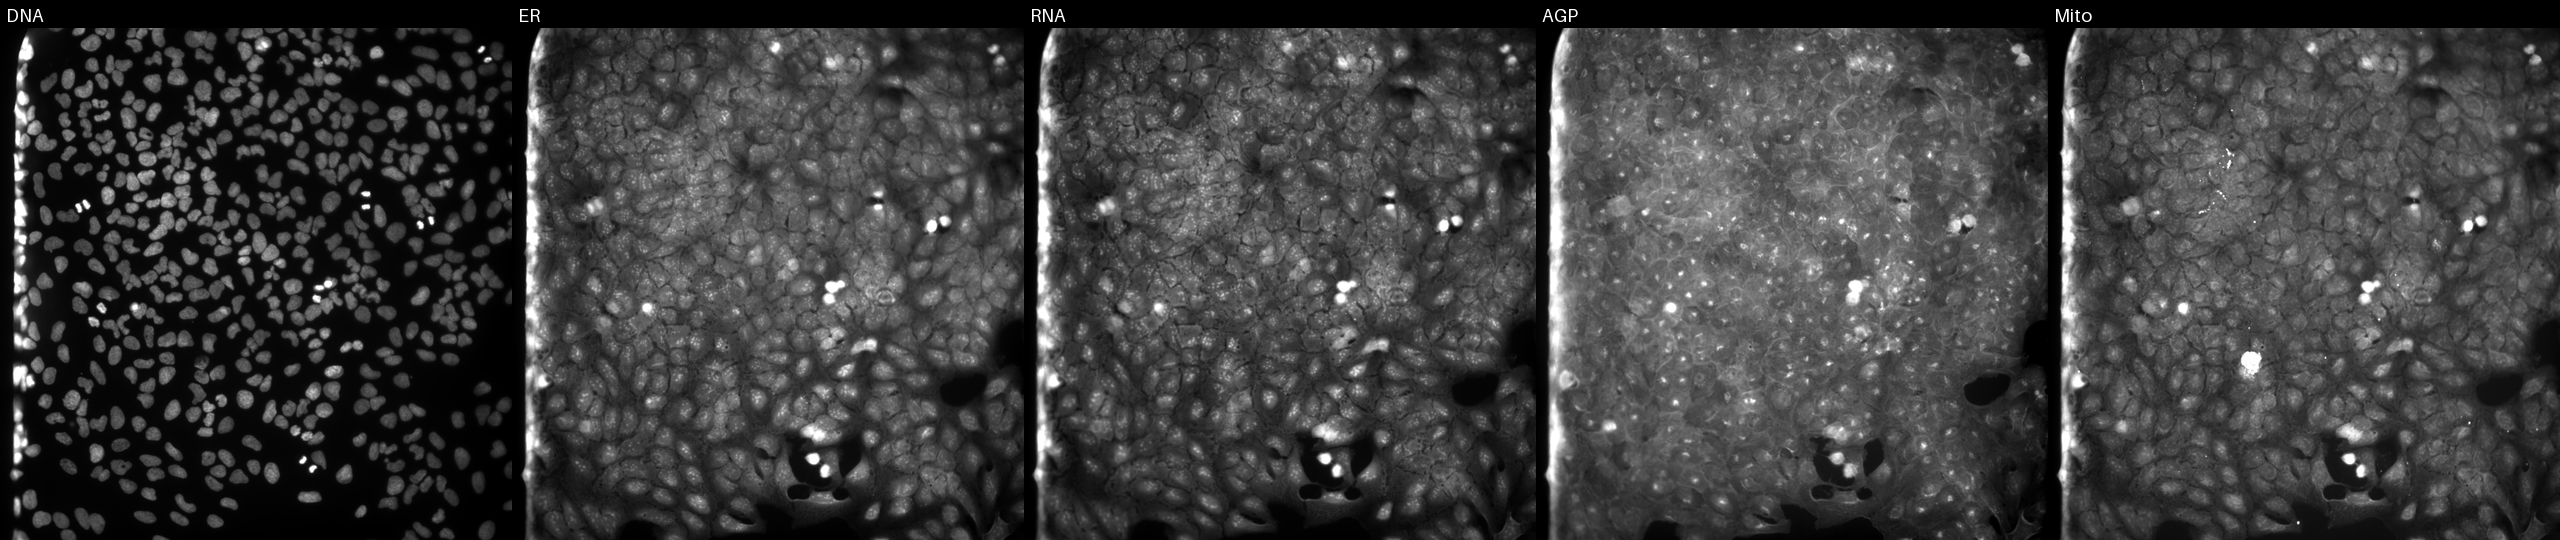
High-content fluorescence microscopy (Cell Painting). Cell line: U2OS. Perturbation: treated with a small-molecule compound (JUMP id JCP2022_081237). Channels (left→right): DNA (nuclei); ER (endoplasmic reticulum); RNA (nucleoli and cytoplasmic RNA); AGP (actin cytoskeleton, Golgi, and plasma membrane); Mito (mitochondria). Source 9, plate GR00003382, well P03.